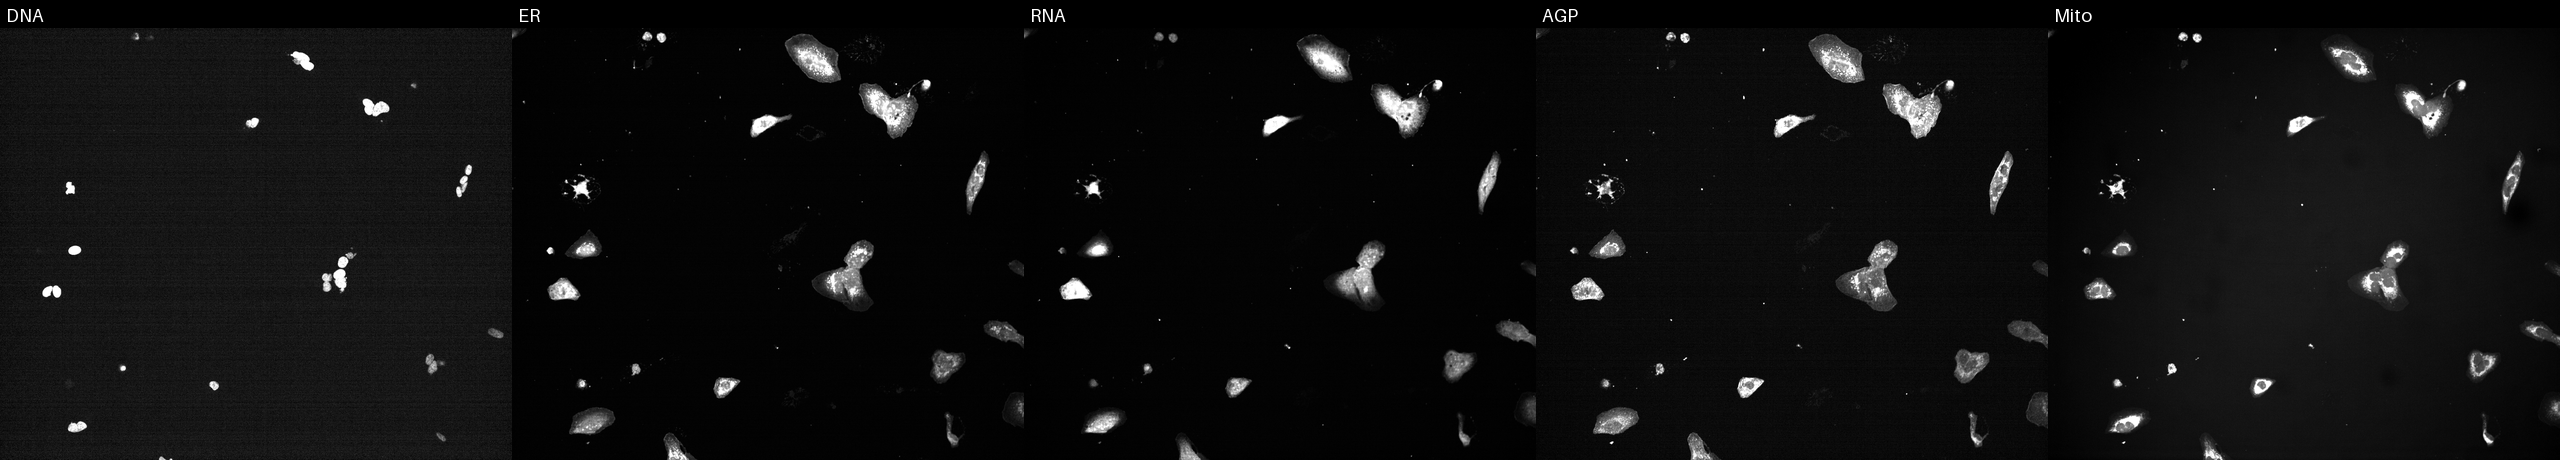
U2OS cells, Cell Painting assay, exposed to a small-molecule compound (InChIKey JOOXLOJCABQBSG-UHFFFAOYSA-N). Panels show, left to right, DNA, ER, RNA, AGP, and Mito. Each panel is percentile-stretched 16-bit fluorescence.